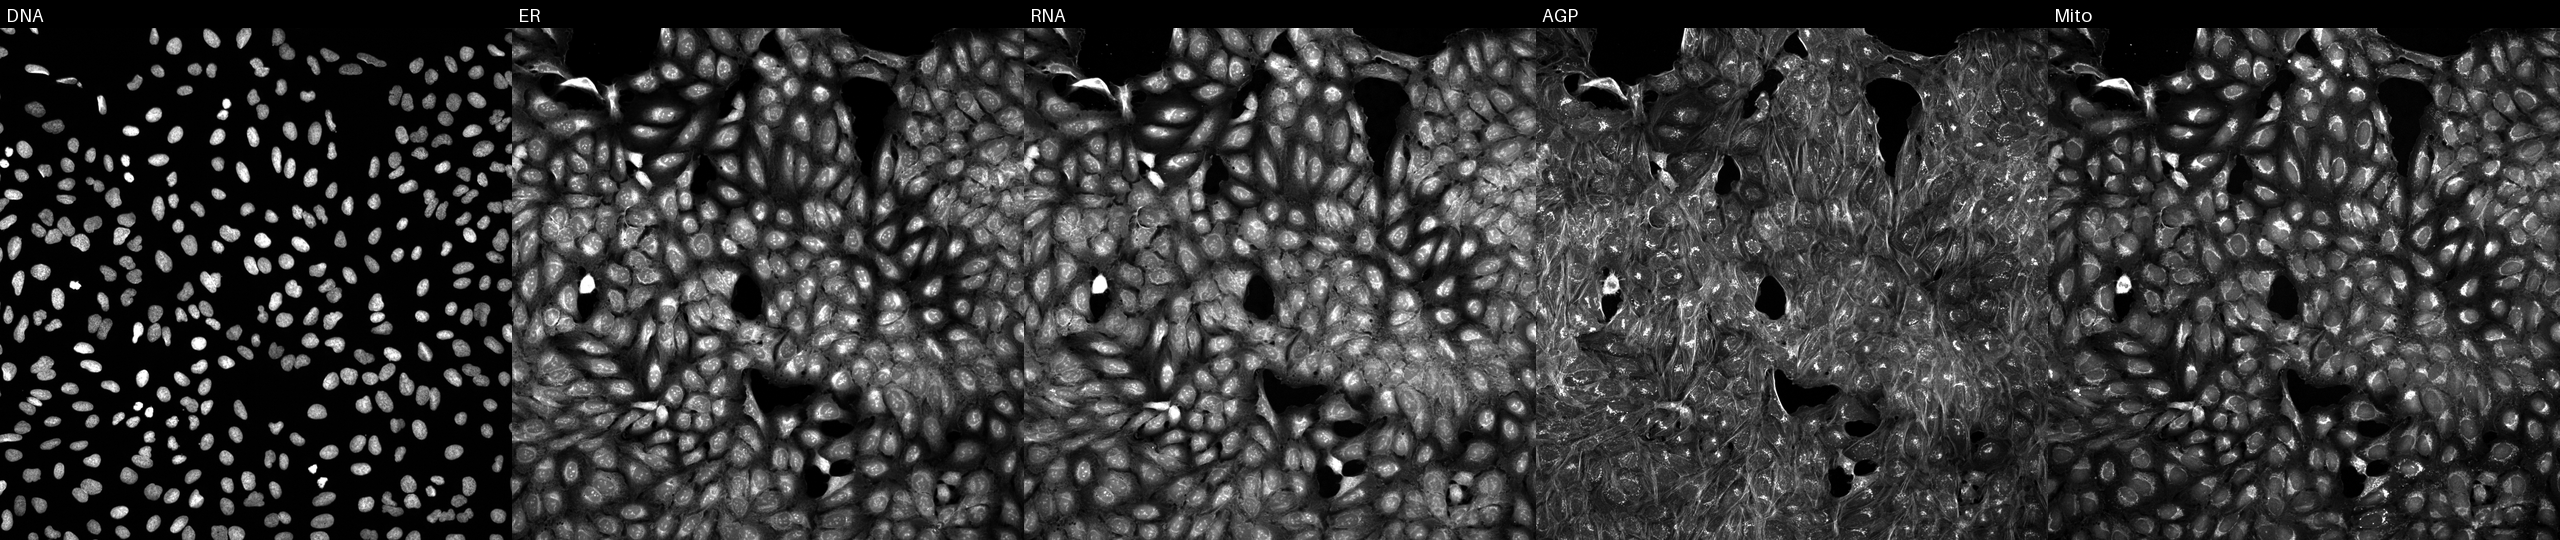
High-content fluorescence microscopy (Cell Painting). Cell line: U2OS. Perturbation: exposed to a small-molecule compound [SMILES: O=C1CCCCC(CNC(=O)c2cccc3nccnc23)N1] (JUMP id JCP2022_112712). Channels (left→right): DNA, ER, RNA, AGP, and Mito. Source 5, plate APTJUM106, well D04.